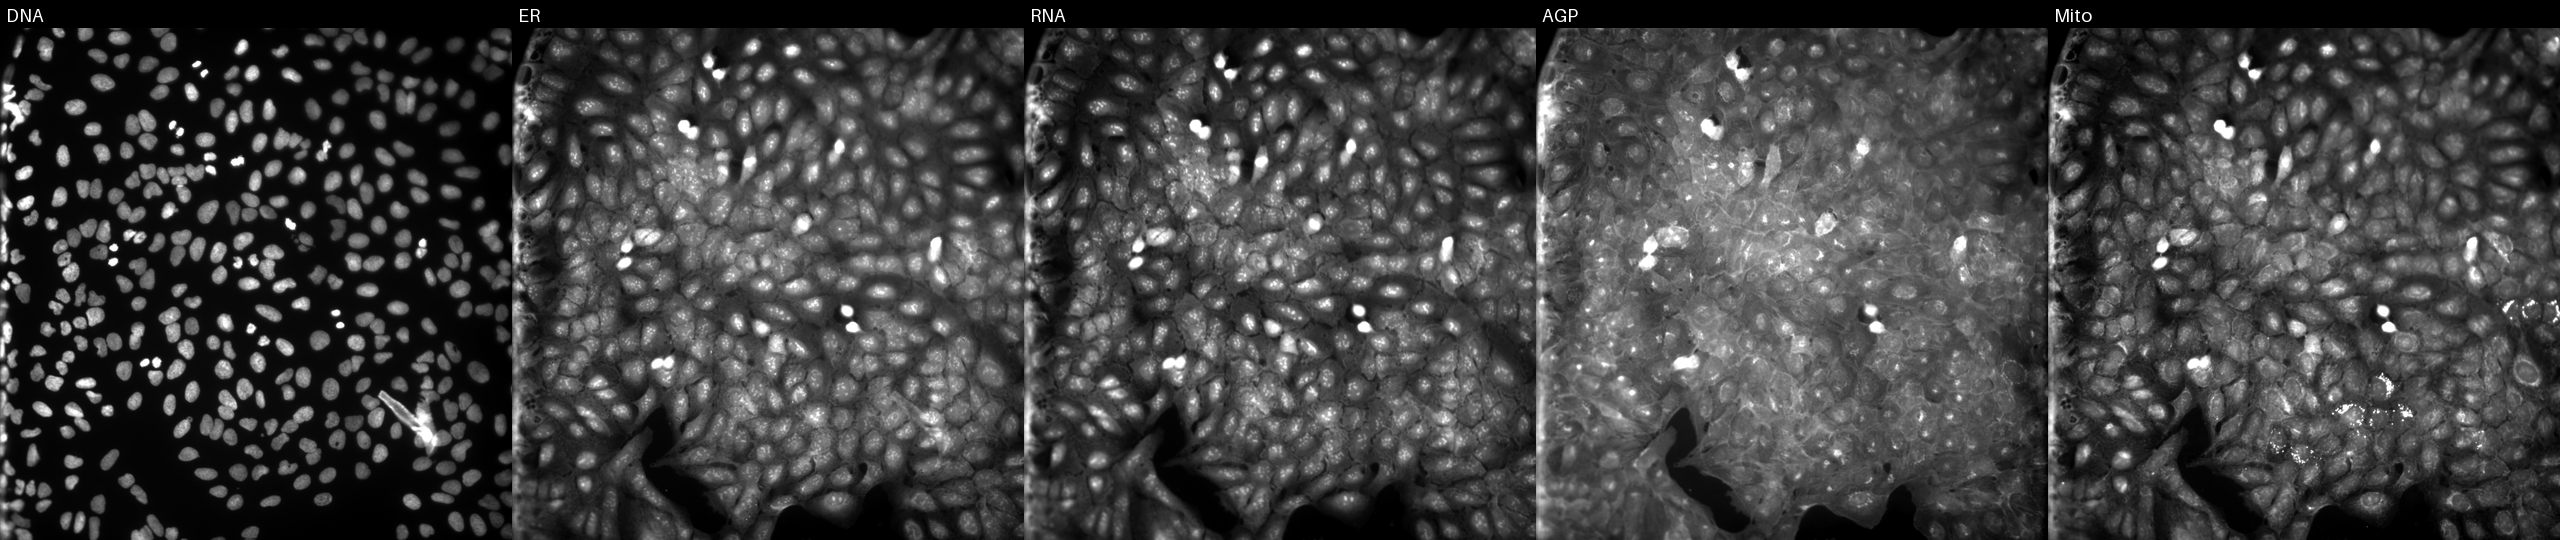
JUMP Cell Painting — COMPOUND plate. U2OS cells perturbed with a small-molecule compound. From left to right: DNA (nuclei); ER (endoplasmic reticulum); RNA (nucleoli and cytoplasmic RNA); AGP (actin cytoskeleton, Golgi, and plasma membrane); Mito (mitochondria).